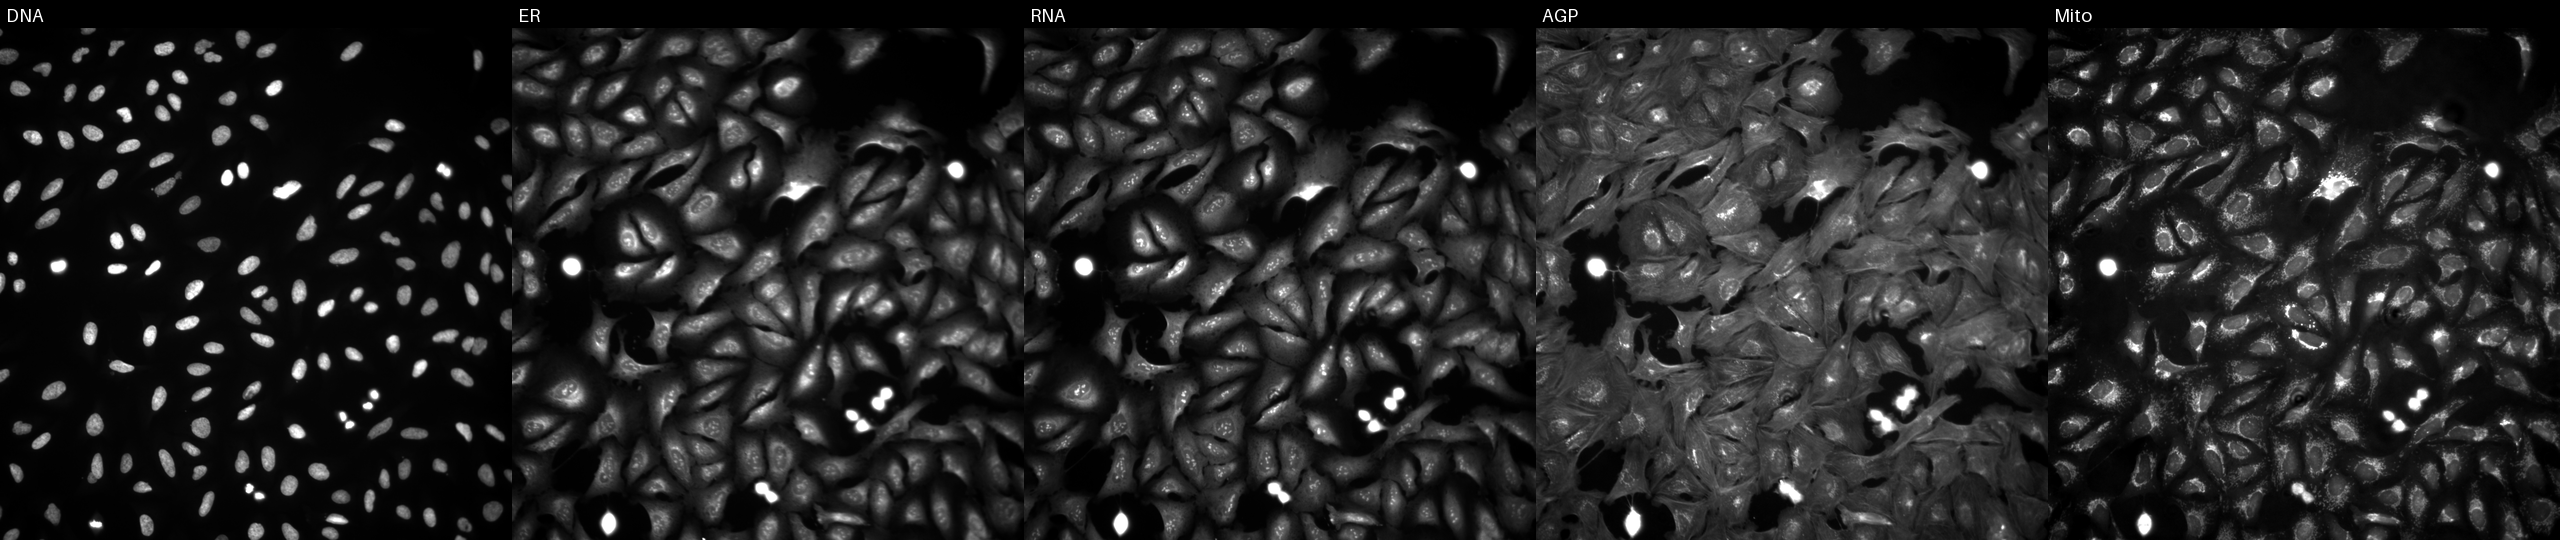
JUMP Cell Painting — ORF plate. U2OS cells untreated (empty-well control). The five panels, left to right, show Hoechst 33342, concanavalin A, SYTO 14, phalloidin and WGA, MitoTracker.